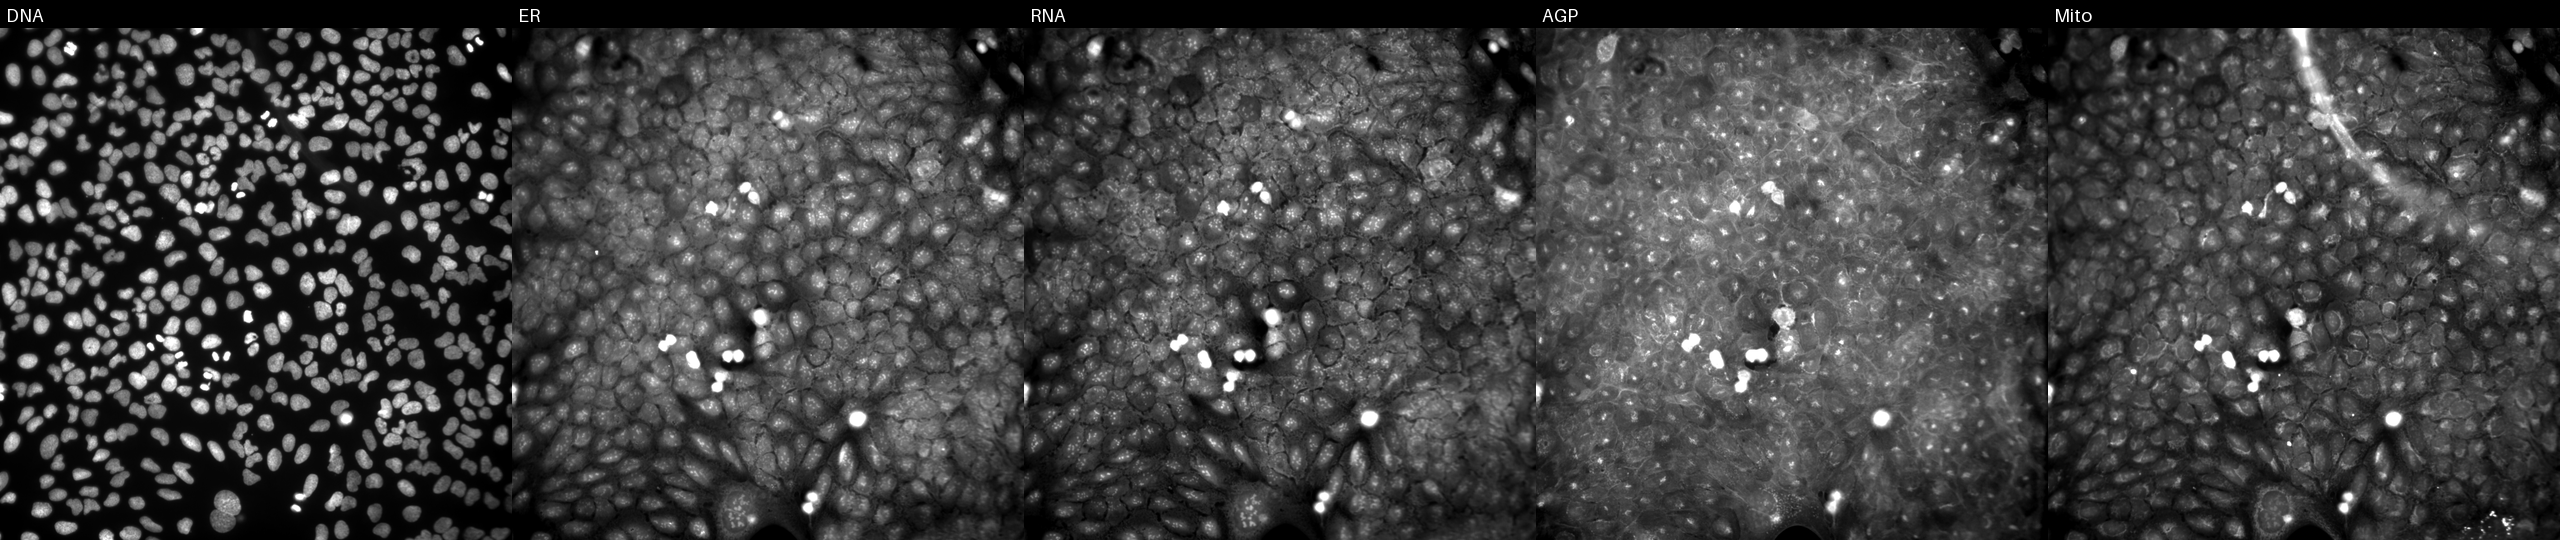
From left to right: Hoechst 33342, concanavalin A, SYTO 14, phalloidin and WGA, MitoTracker. U2OS osteosarcoma cells perturbed with a small-molecule compound (InChIKey XTYVIHBWMOVESC-UHFFFAOYSA-N). Cell Painting assay, JUMP-CP dataset. Source 9, plate GR00003382, well Q43.